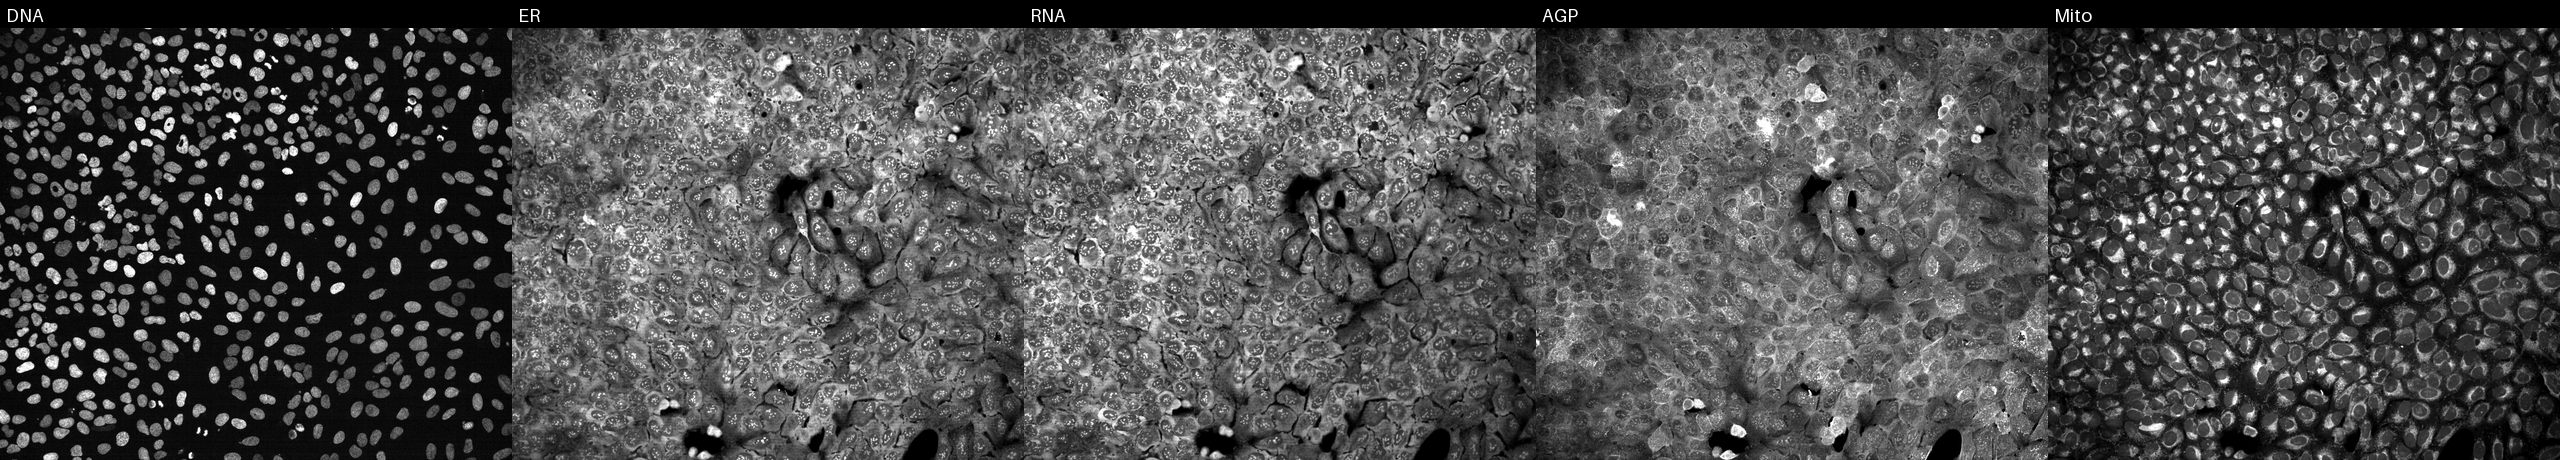
Panels show, left to right, DNA, ER, RNA, AGP, and Mito. U2OS osteosarcoma cells CRISPR-edited to disrupt GBP1. Cell Painting assay, JUMP-CP dataset.